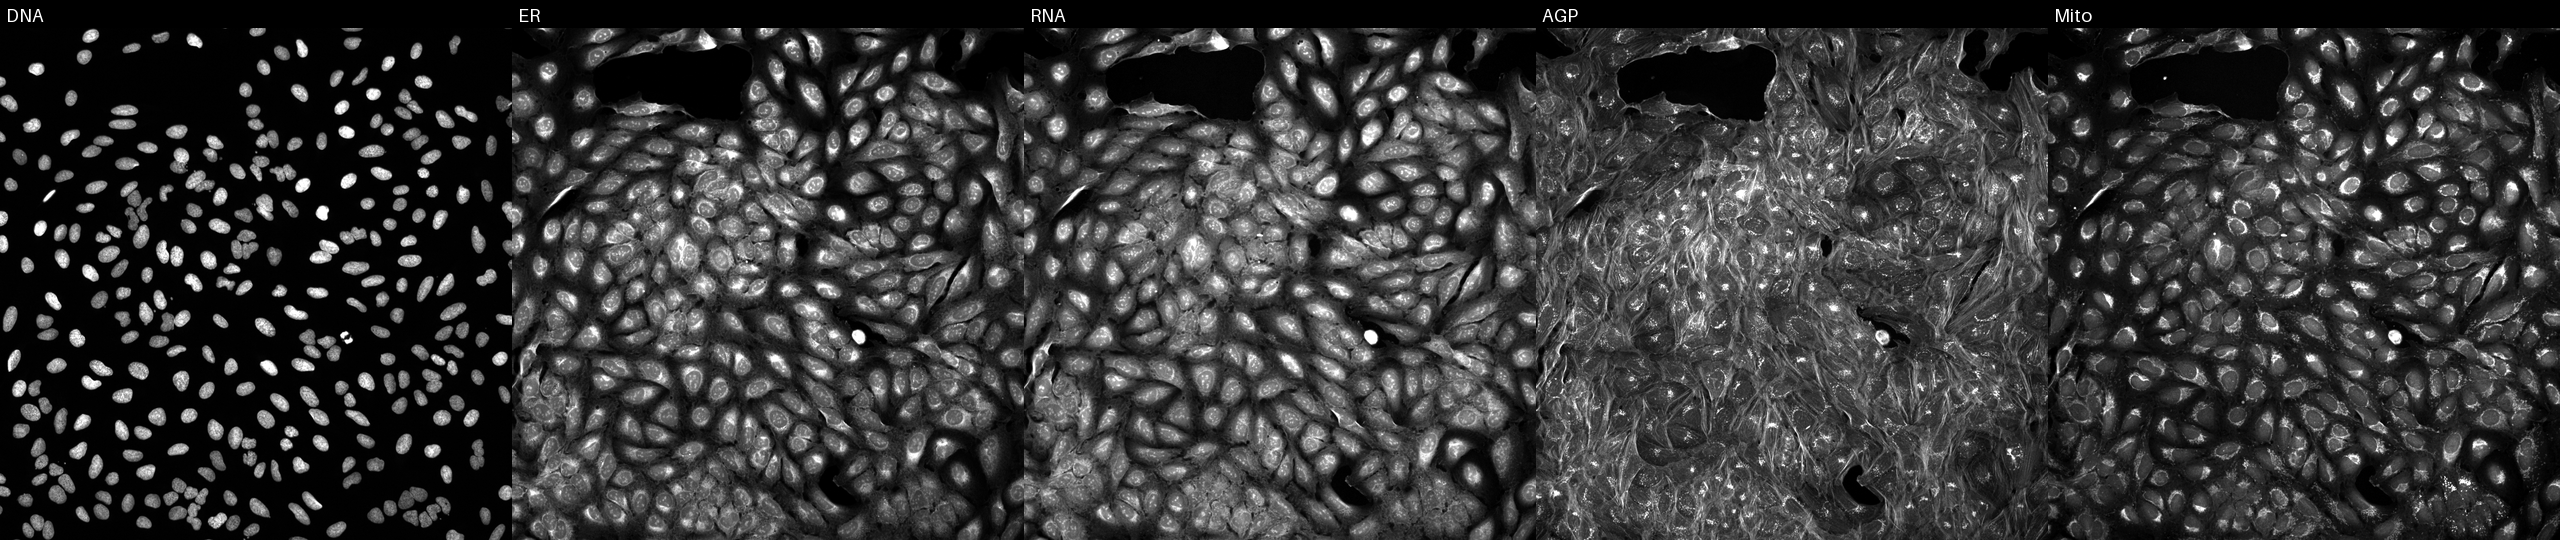
High-content fluorescence microscopy (Cell Painting). Cell line: U2OS. Perturbation: exposed to a small-molecule compound (InChIKey MFDFERRIHVXMIY-UHFFFAOYSA-N). Channels (left→right): DNA (nuclei); ER (endoplasmic reticulum); RNA (nucleoli and cytoplasmic RNA); AGP (actin cytoskeleton, Golgi, and plasma membrane); Mito (mitochondria).